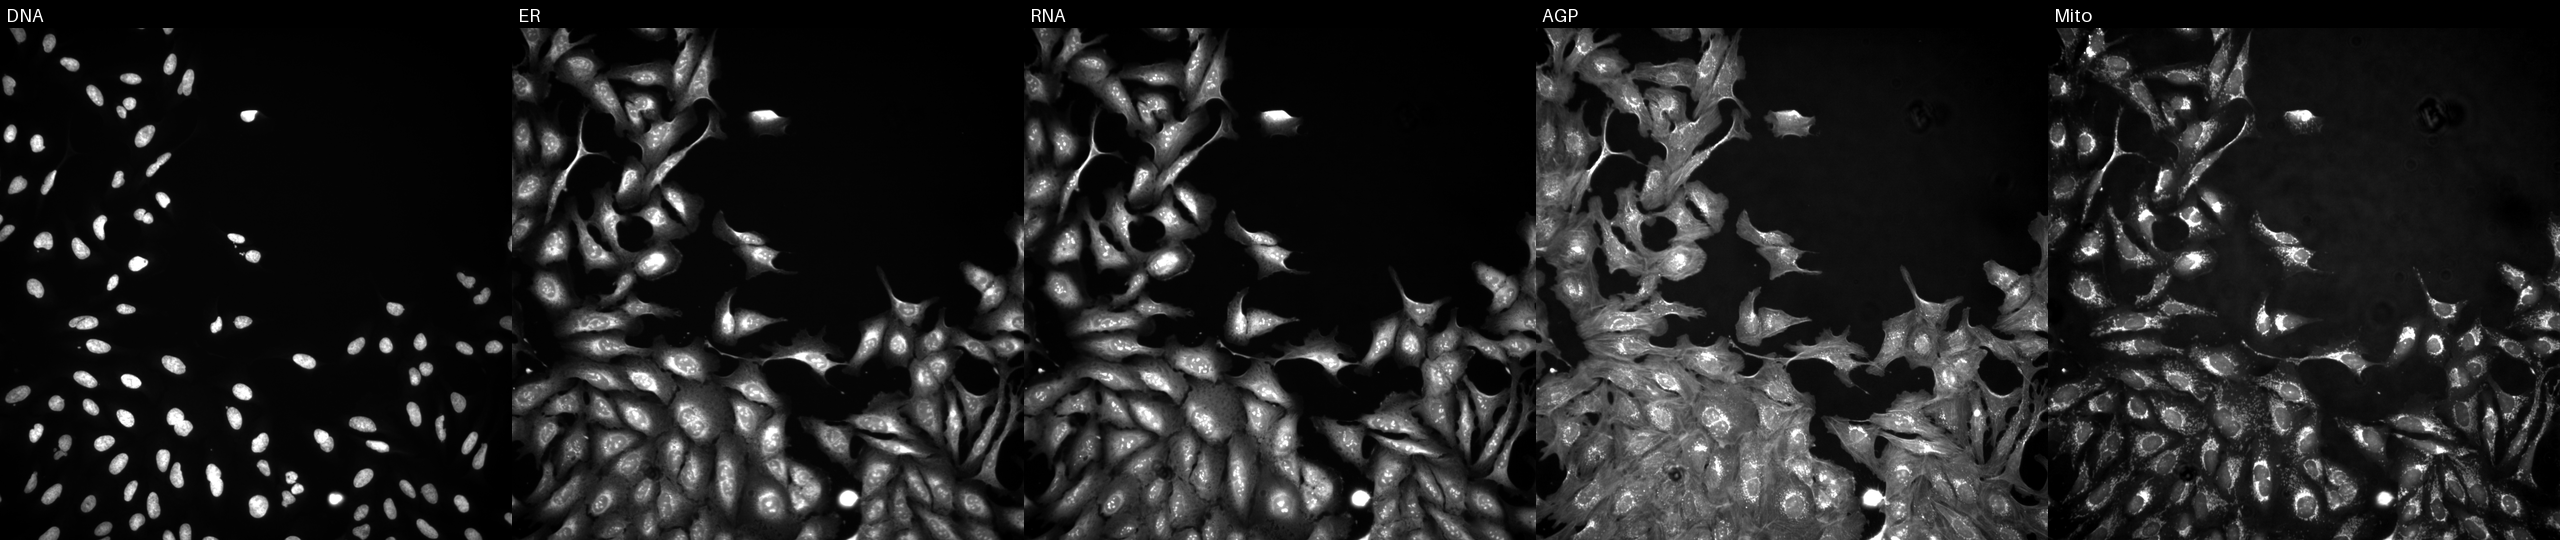
Five-channel Cell Painting image of U2OS cells treated with LY2109761 (positive-control compound). Channels (left→right): DNA, ER, RNA, AGP, and Mito.